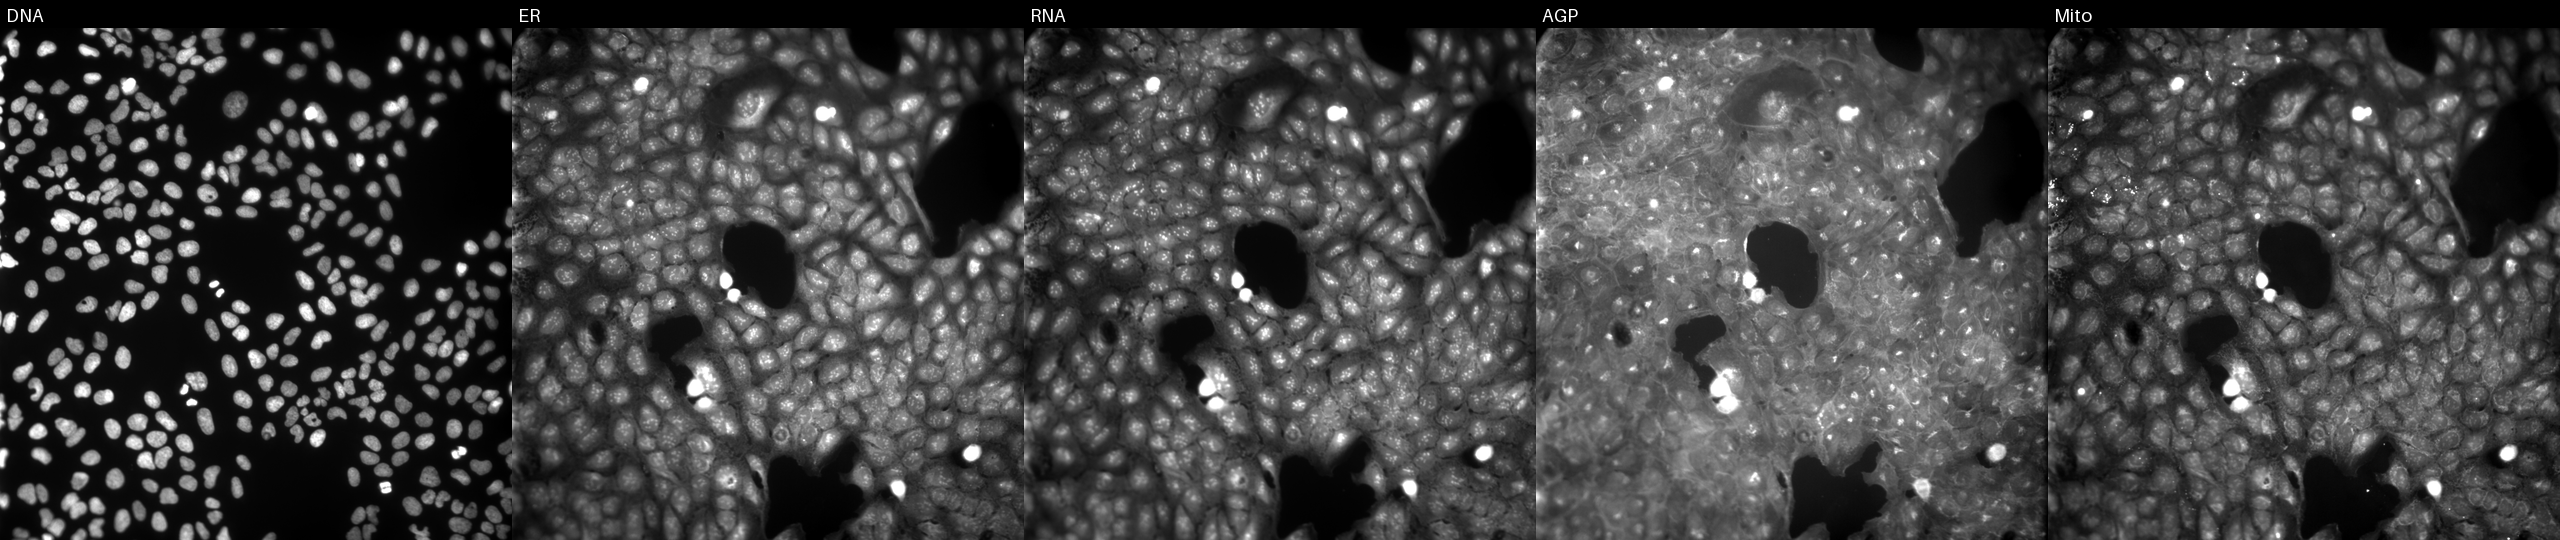
JUMP Cell Painting — COMPOUND plate. U2OS cells treated with a small-molecule compound. Channels (left→right): DNA (nuclei); ER (endoplasmic reticulum); RNA (nucleoli and cytoplasmic RNA); AGP (actin cytoskeleton, Golgi, and plasma membrane); Mito (mitochondria).